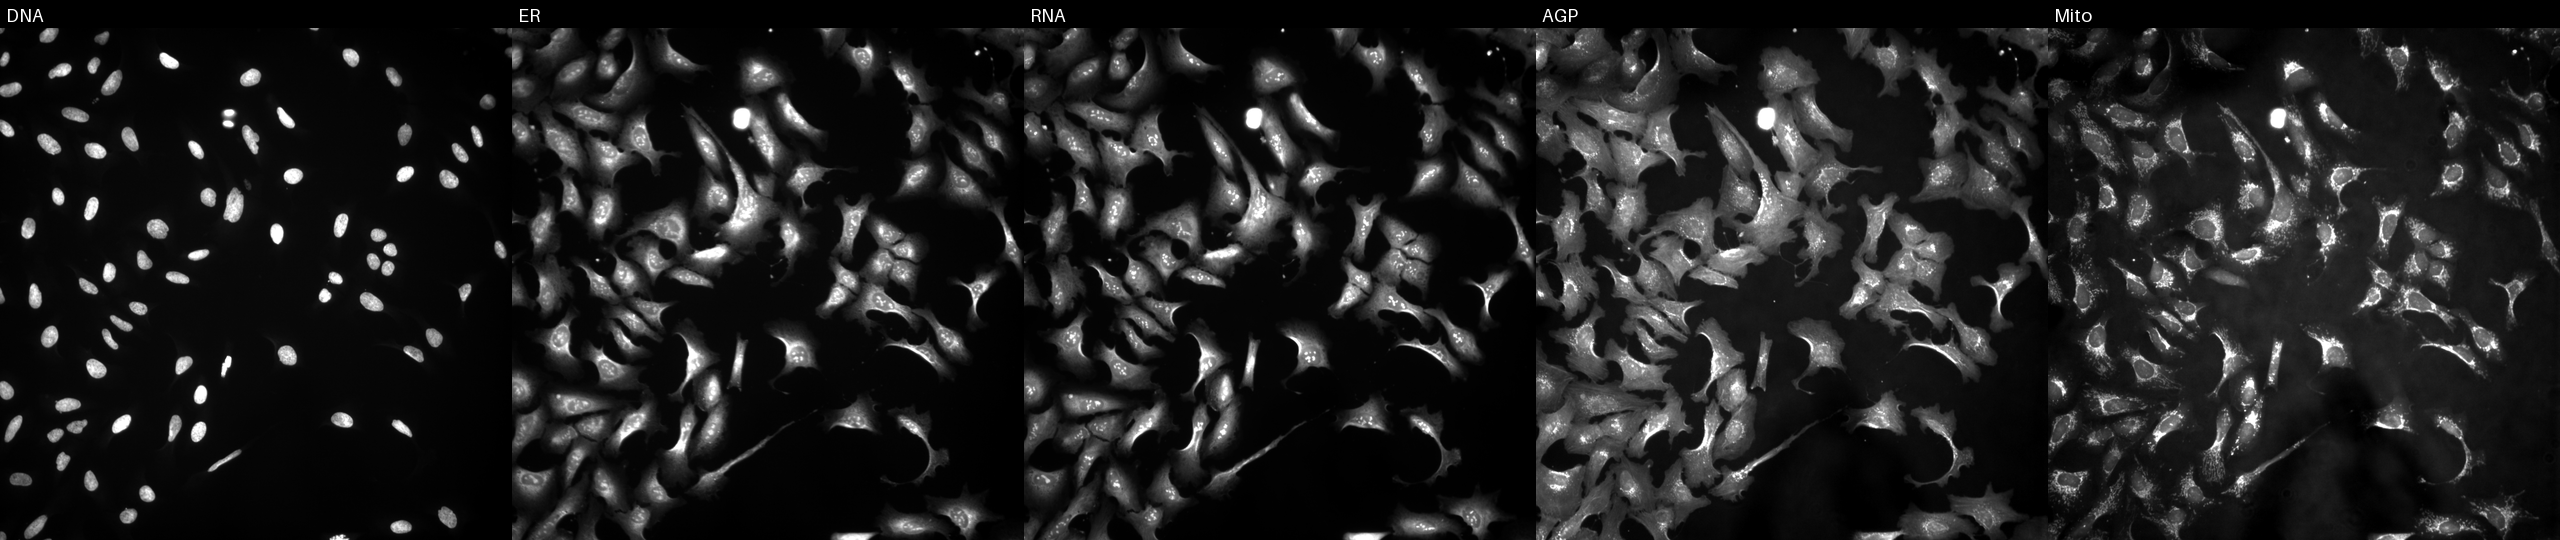
U2OS cells, Cell Painting assay, transduced with an ORF construct for ACSBG2 (JUMP id JCP2022_908475). The five panels, left to right, show DNA (nuclei); ER (endoplasmic reticulum); RNA (nucleoli and cytoplasmic RNA); AGP (actin cytoskeleton, Golgi, and plasma membrane); Mito (mitochondria). Each panel is percentile-stretched 16-bit fluorescence. Source 4, plate BR00121543, well L03.